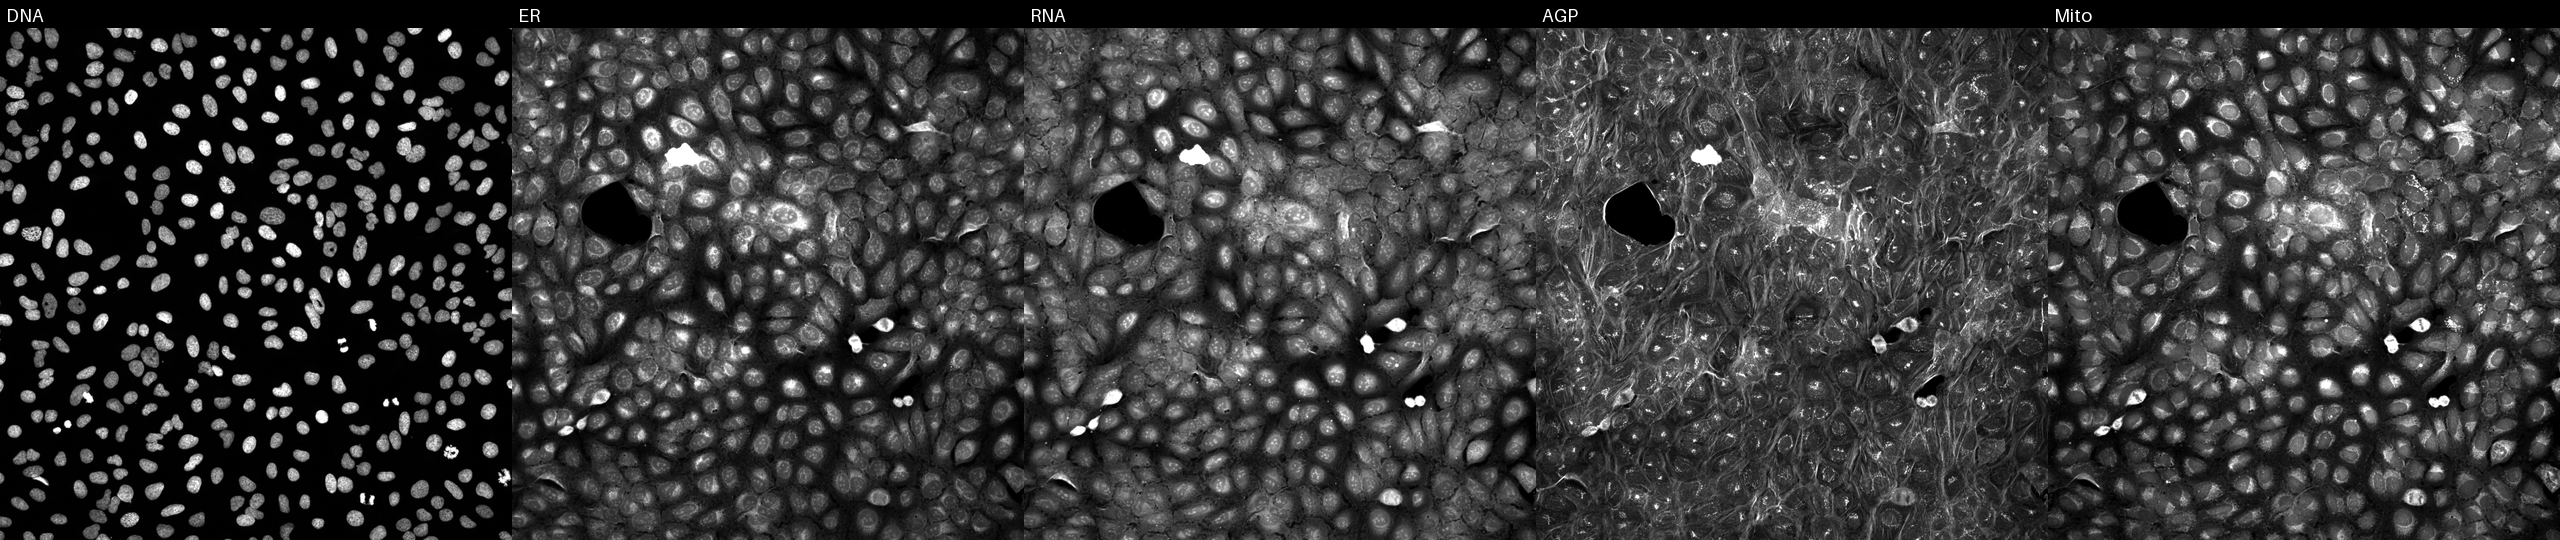
U2OS cells, Cell Painting assay, exposed to a small-molecule compound (InChIKey LNFZRMDSZJCZTG-UHFFFAOYSA-N). Channels (left→right): DNA, ER, RNA, AGP, and Mito. Each panel is percentile-stretched 16-bit fluorescence. Source 5, plate ACPJUM051, well P23.